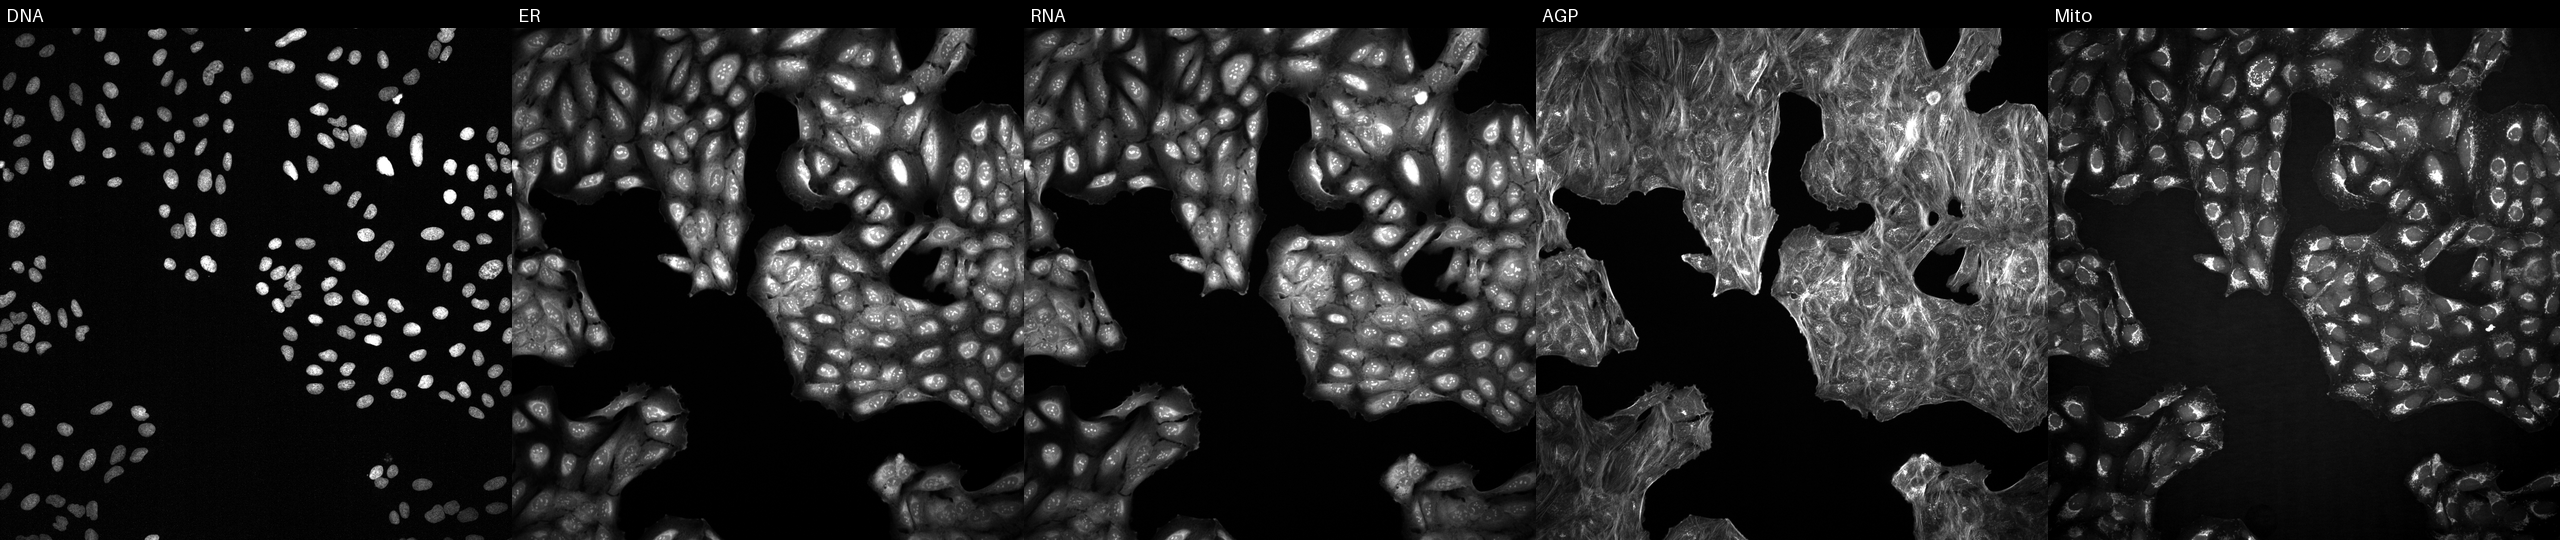
This image strip shows the five Cell Painting channels for a single field of U2OS cells with an unidentified perturbation (not annotated in JUMP metadata). From left to right: DNA, ER, RNA, AGP, and Mito. Source 2, plate 1053601763, well B15.